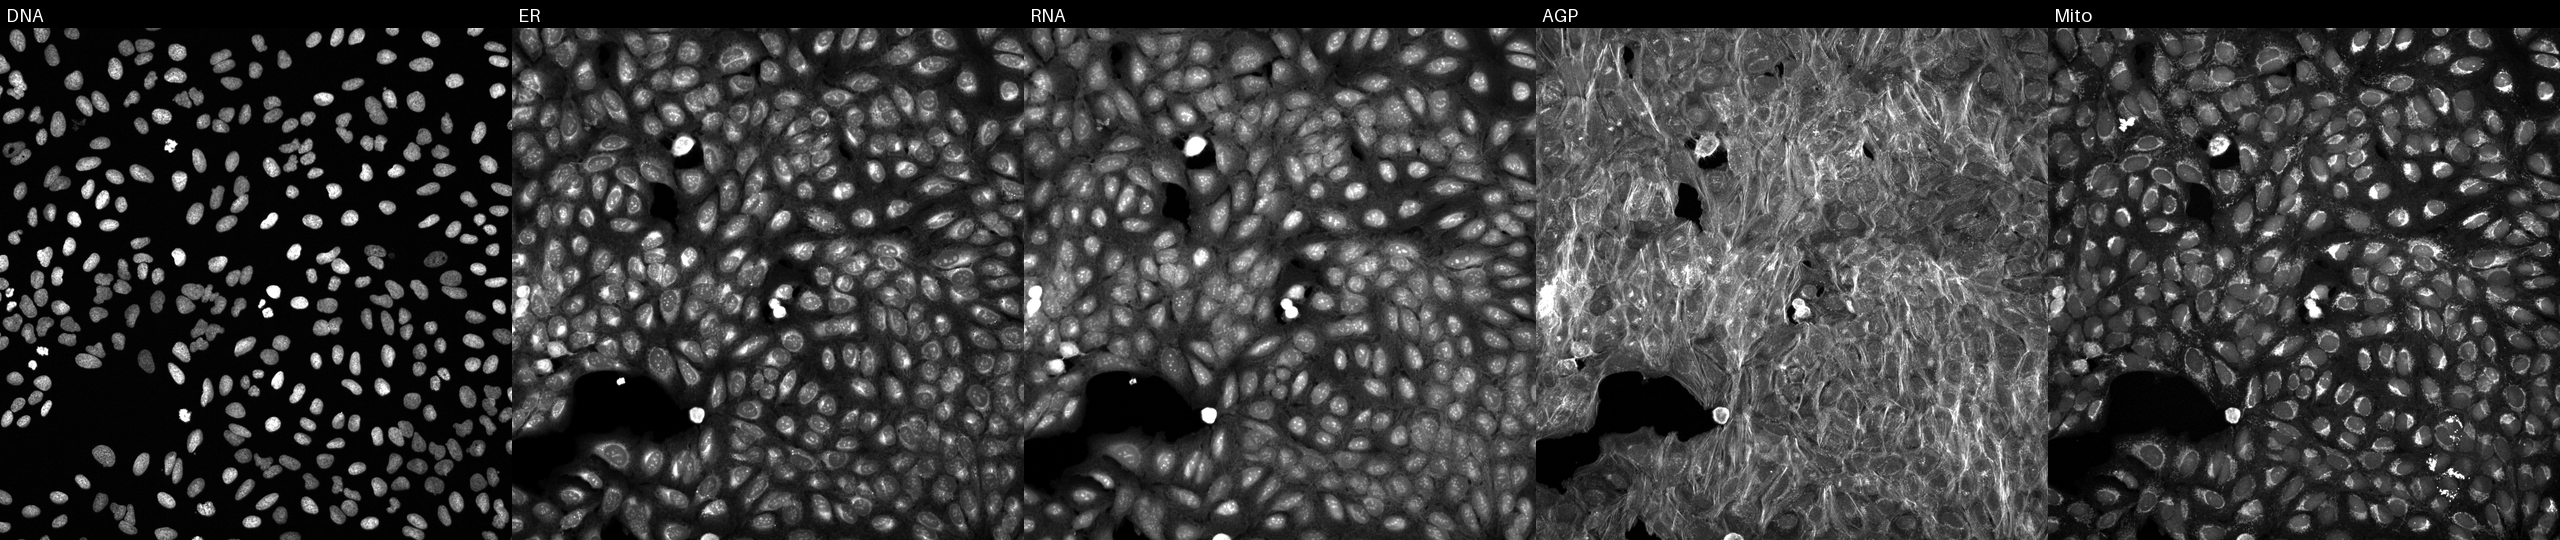
U2OS cells, Cell Painting assay, exposed to DMSO alone as a negative control (JUMP id JCP2022_033924). From left to right: DNA, ER, RNA, AGP, and Mito. Each panel is percentile-stretched 16-bit fluorescence.